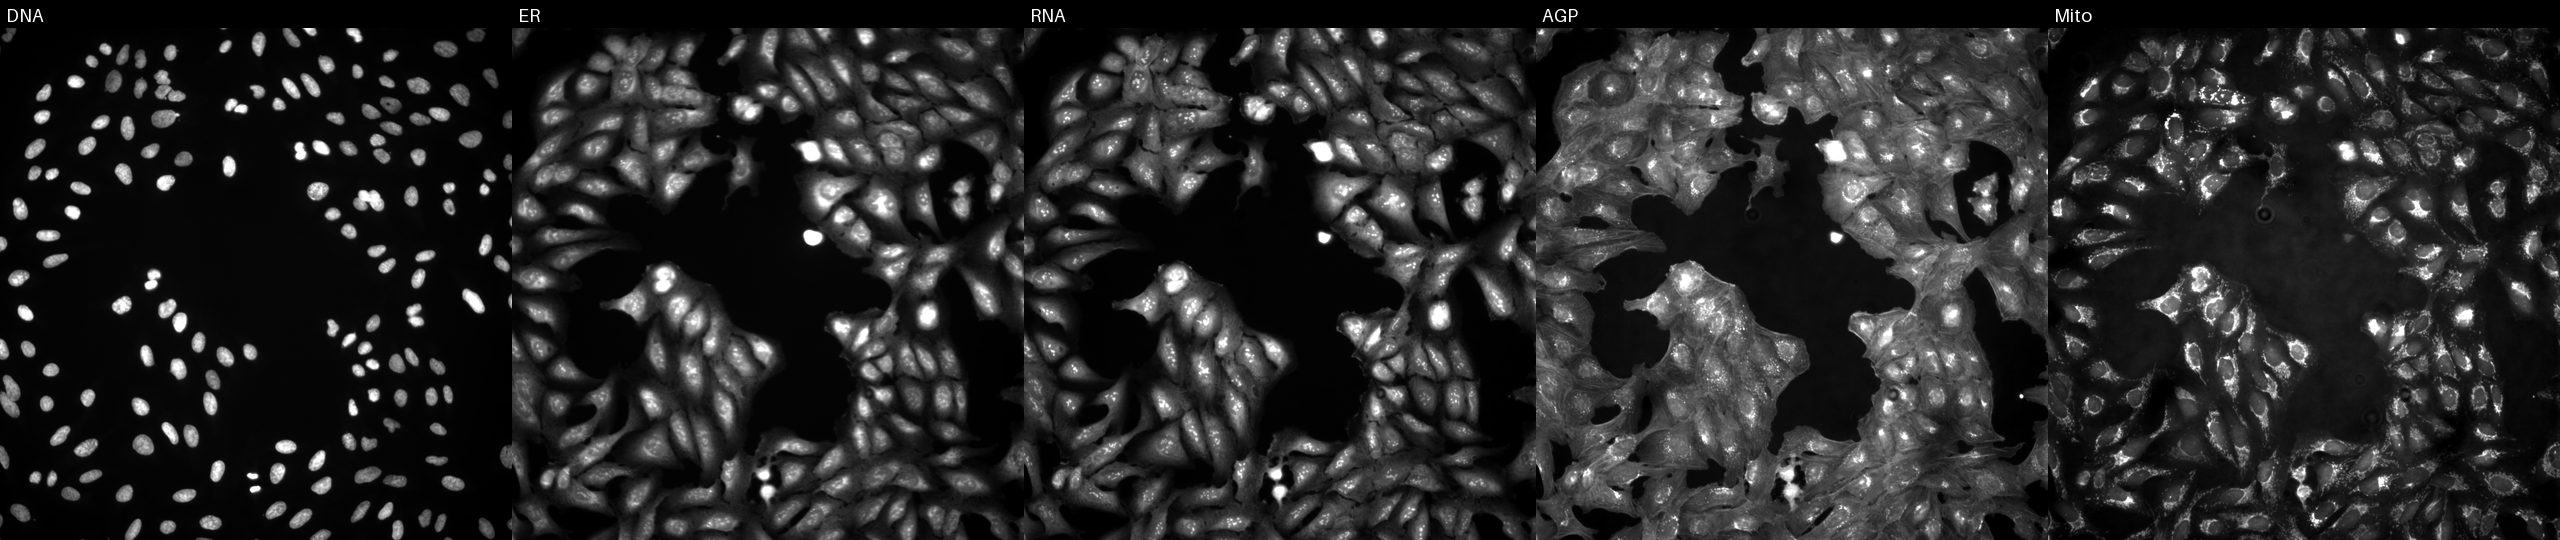
U2OS cells, Cell Painting assay, in an empty control well (no perturbation) (JUMP id JCP2022_999999). The five panels, left to right, show Hoechst 33342, concanavalin A, SYTO 14, phalloidin and WGA, MitoTracker. Each panel is percentile-stretched 16-bit fluorescence.